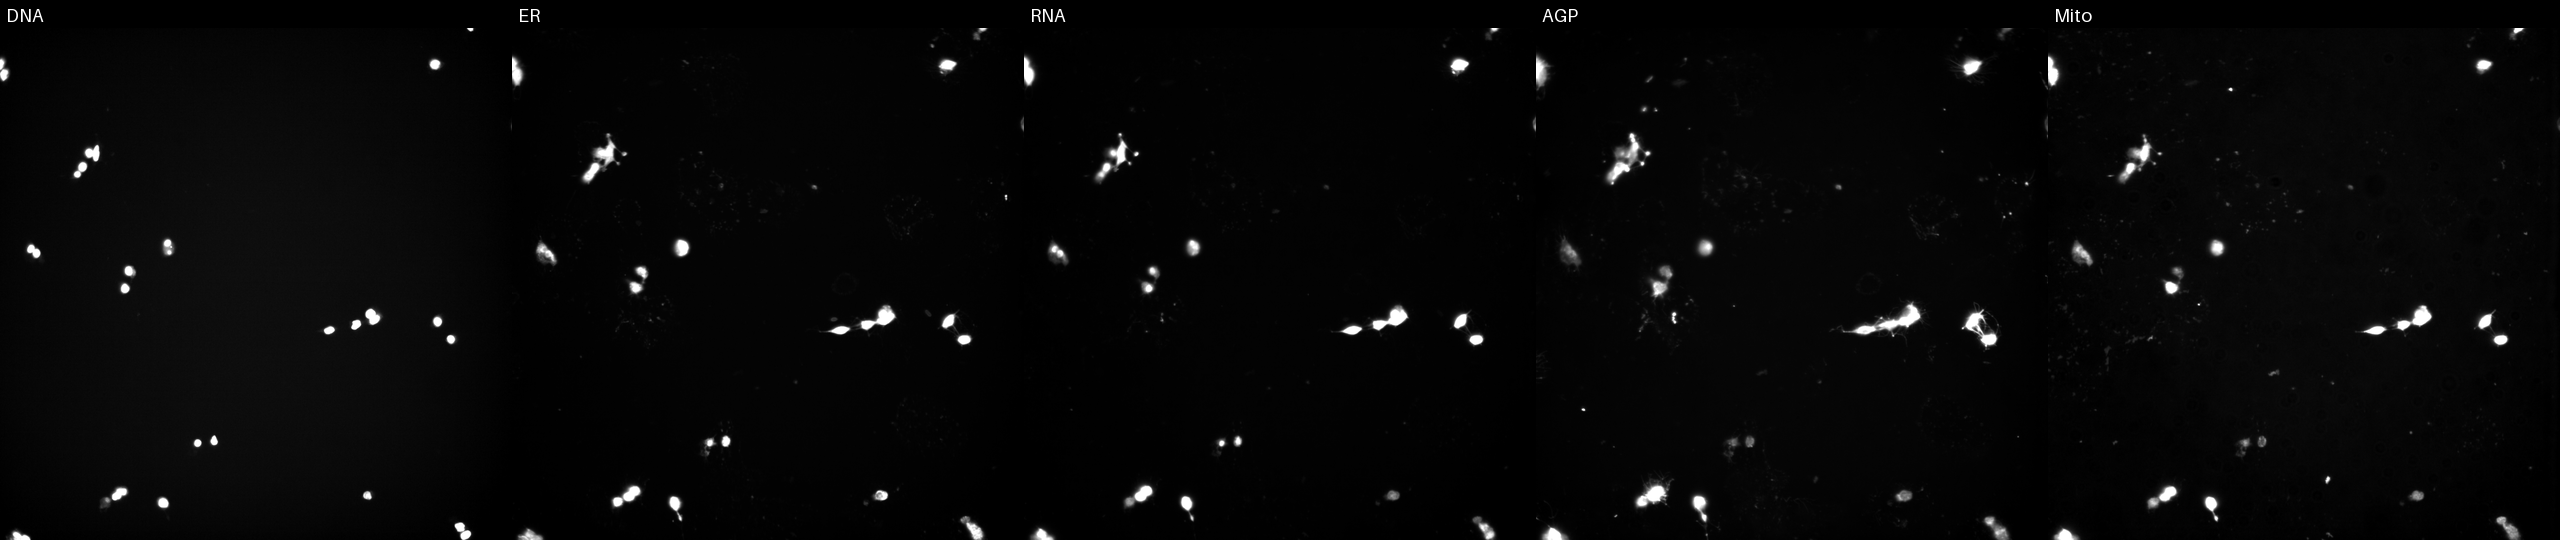
Five-channel Cell Painting image of U2OS cells treated with a small-molecule compound [SMILES: NC(=O)Nc1cc(-c2cccc(F)c2)sc1C(=O)NC1CCCNC1]. Panels show, left to right, DNA (nuclei); ER (endoplasmic reticulum); RNA (nucleoli and cytoplasmic RNA); AGP (actin cytoskeleton, Golgi, and plasma membrane); Mito (mitochondria).